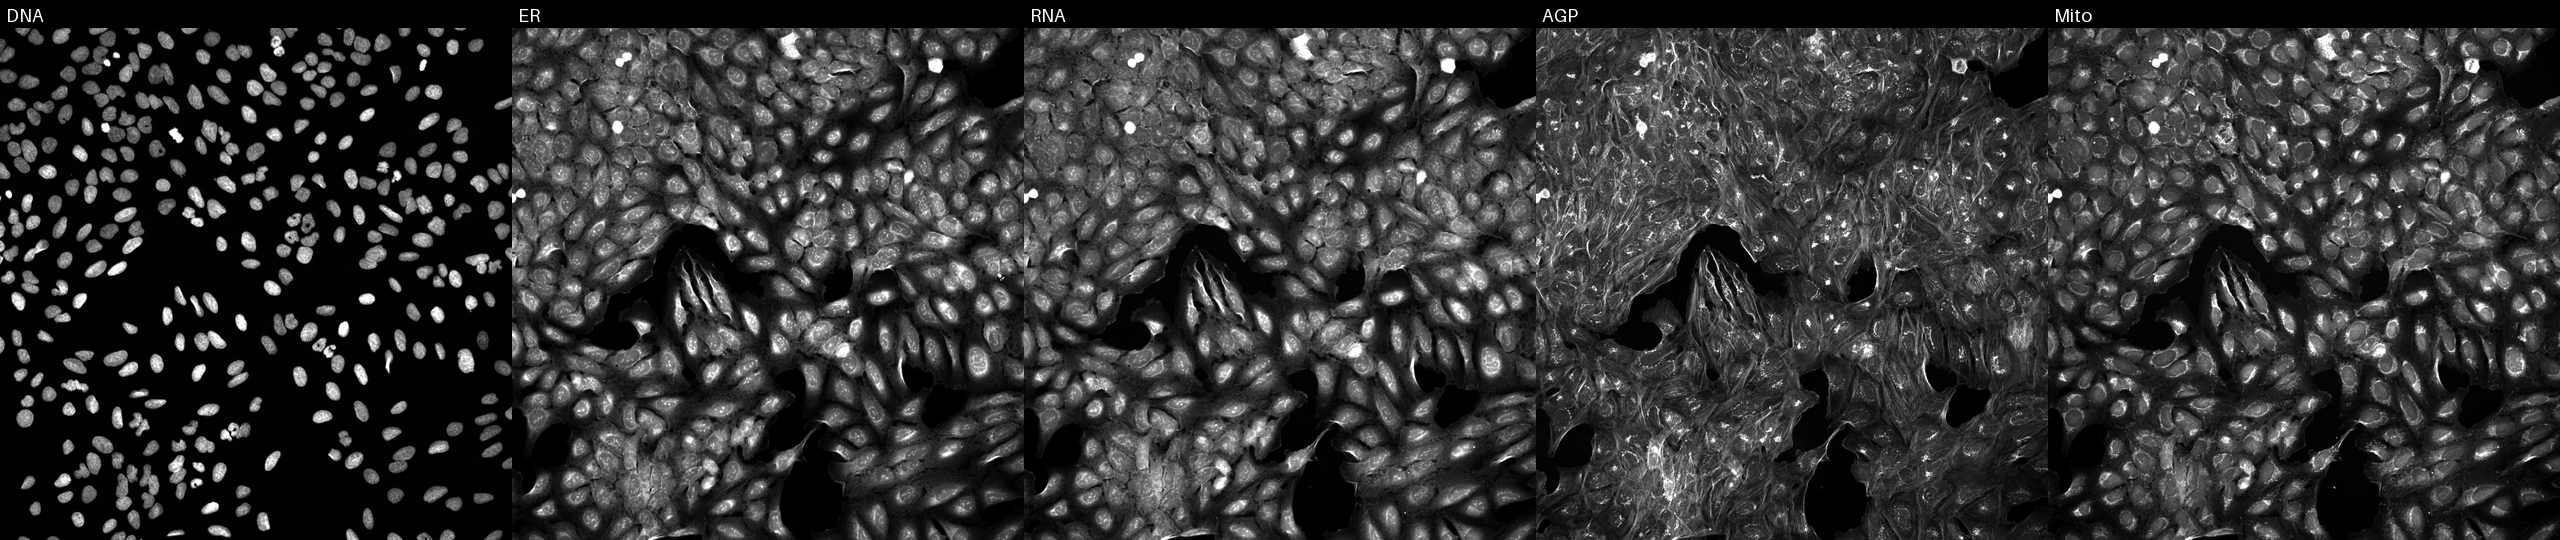
JUMP Cell Painting — COMPOUND plate. U2OS cells treated with a small-molecule compound (JUMP id JCP2022_027558). Channels (left→right): DNA, ER, RNA, AGP, and Mito.